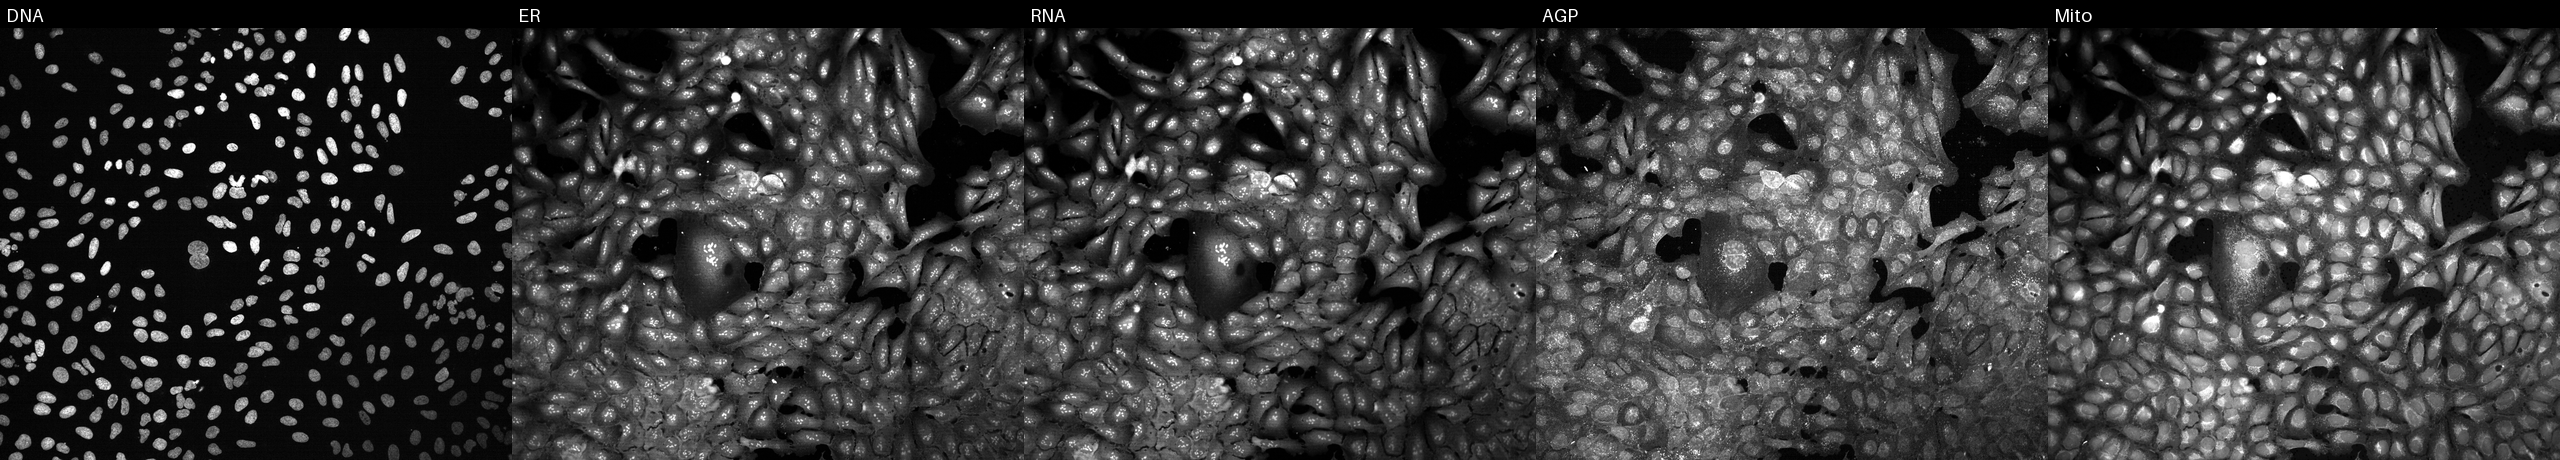
Five-channel Cell Painting image of U2OS cells CRISPR-edited to disrupt GALC. Channels (left→right): DNA, ER, RNA, AGP, and Mito.